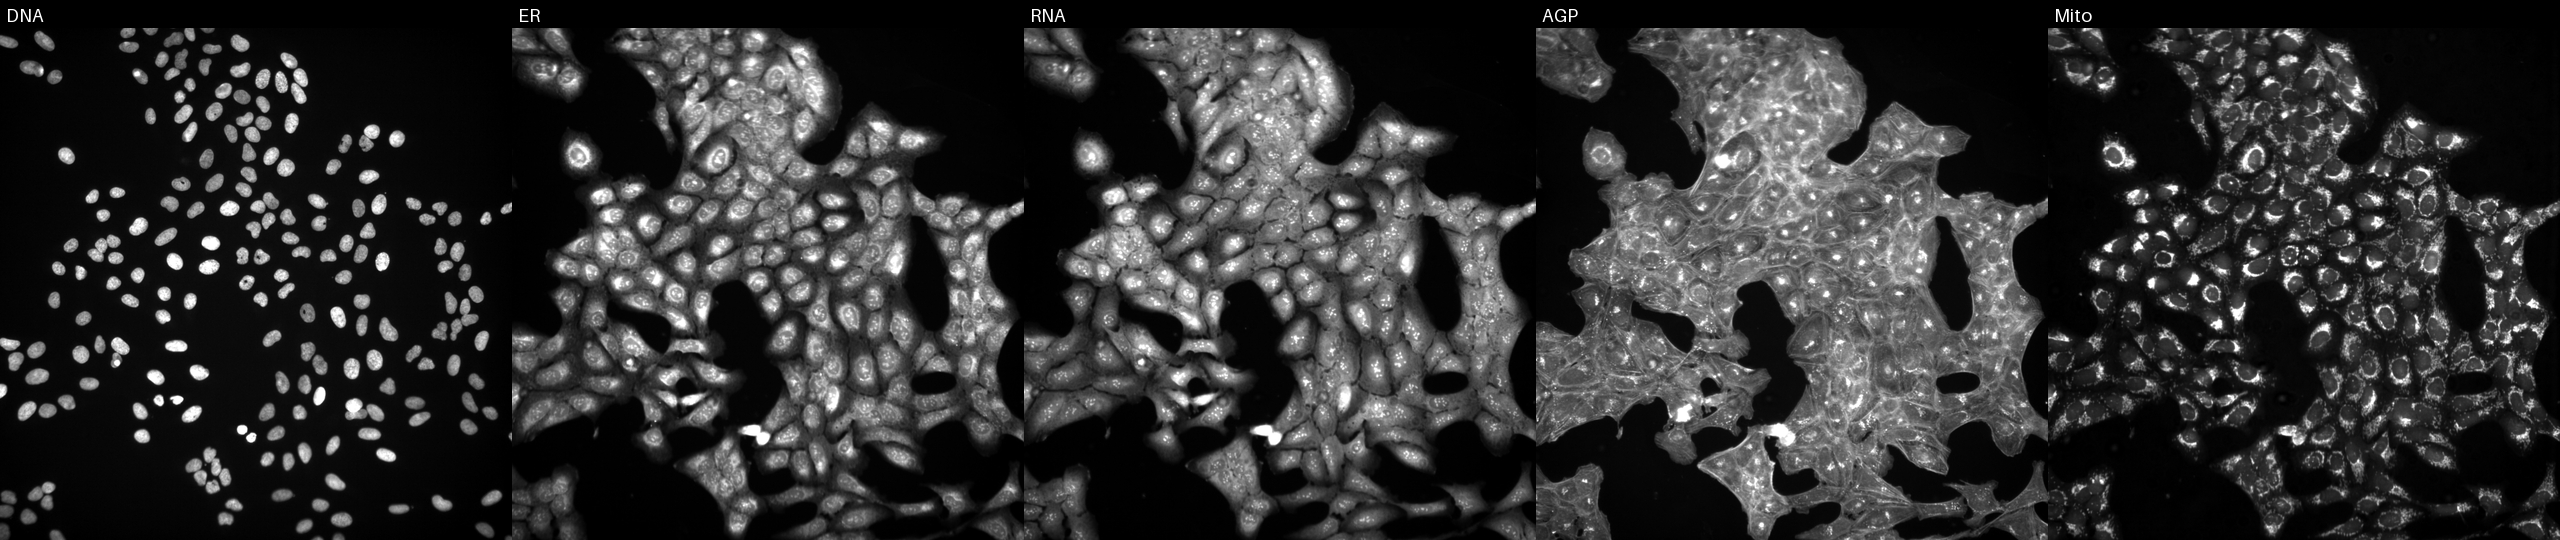
JUMP Cell Painting — TARGET2 plate. U2OS cells perturbed with a small-molecule compound (JUMP id JCP2022_010654). The five panels, left to right, show Hoechst 33342, concanavalin A, SYTO 14, phalloidin and WGA, MitoTracker.